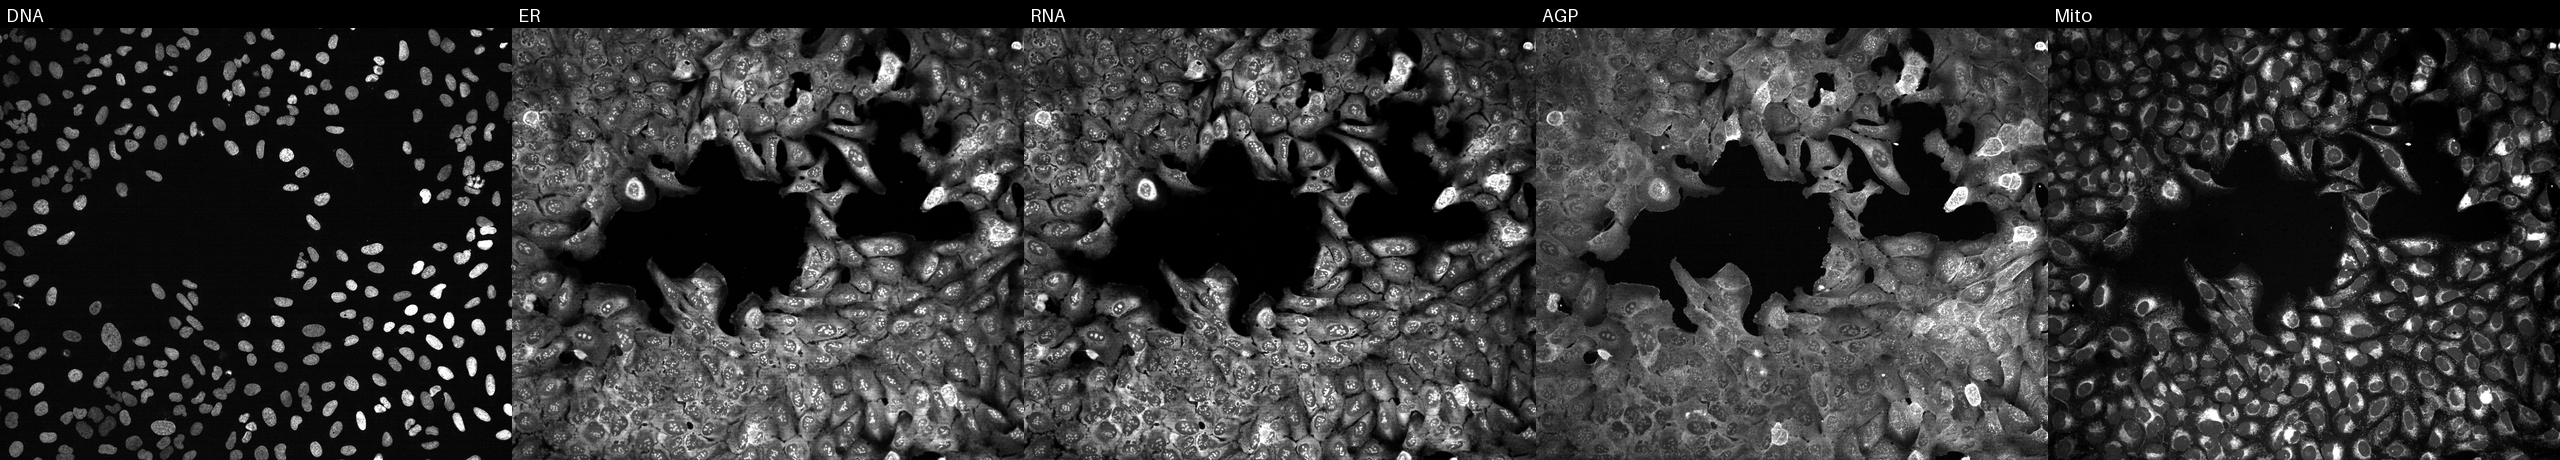
JUMP Cell Painting — CRISPR plate. U2OS cells with COX6B1 knocked out by CRISPR. Channels (left→right): DNA (nuclei); ER (endoplasmic reticulum); RNA (nucleoli and cytoplasmic RNA); AGP (actin cytoskeleton, Golgi, and plasma membrane); Mito (mitochondria). Source 13, plate CP-CC9-R3-02, well I03.